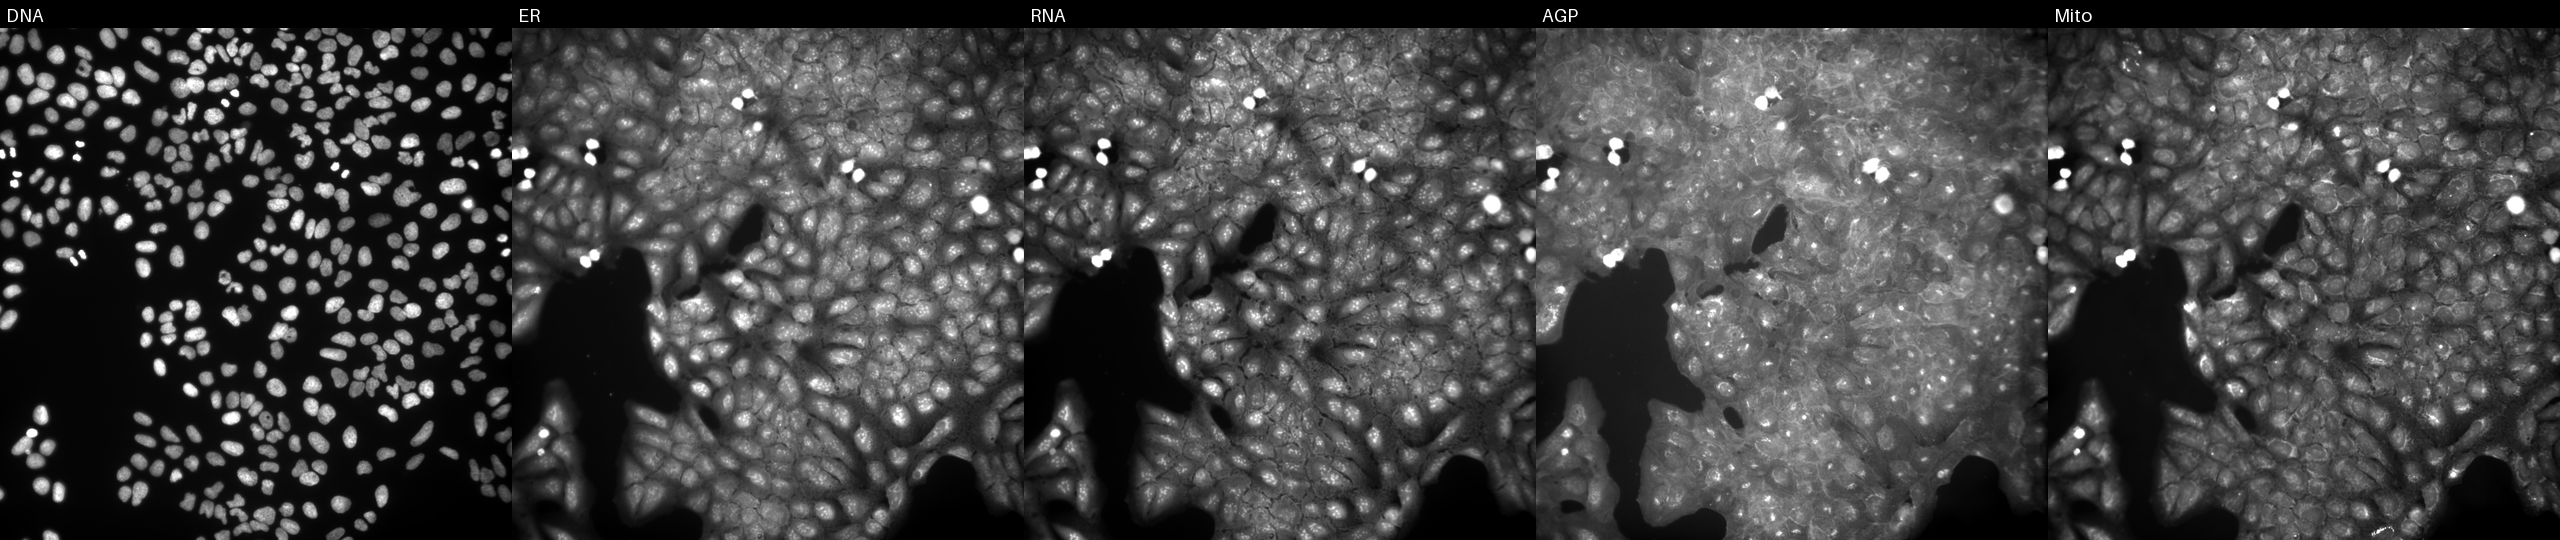
Five-channel Cell Painting image of U2OS cells exposed to a small-molecule compound (InChIKey ORXVESIKPBYBMC-UHFFFAOYSA-N) (JUMP id JCP2022_065735). Panels show, left to right, DNA, ER, RNA, AGP, and Mito. Source 9, plate GR00003381, well H44.